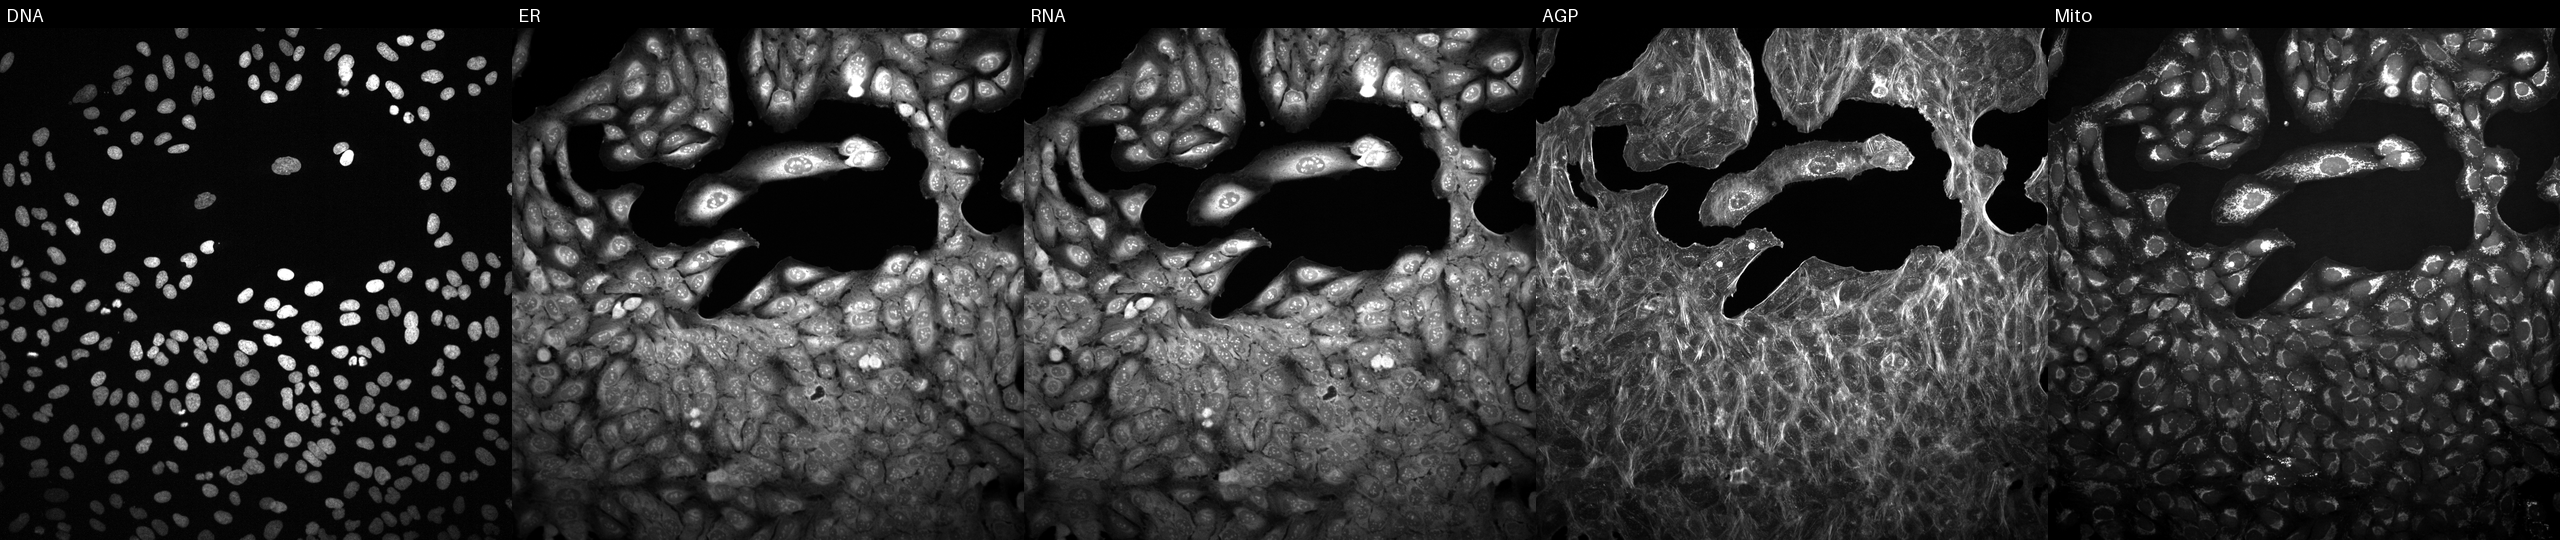
High-content fluorescence microscopy (Cell Painting). Cell line: U2OS. Perturbation: treated with DMSO vehicle only (negative control) (JUMP id JCP2022_033924). Channels (left→right): Hoechst 33342, concanavalin A, SYTO 14, phalloidin and WGA, MitoTracker. Source 2, plate 1053597936, well O12.